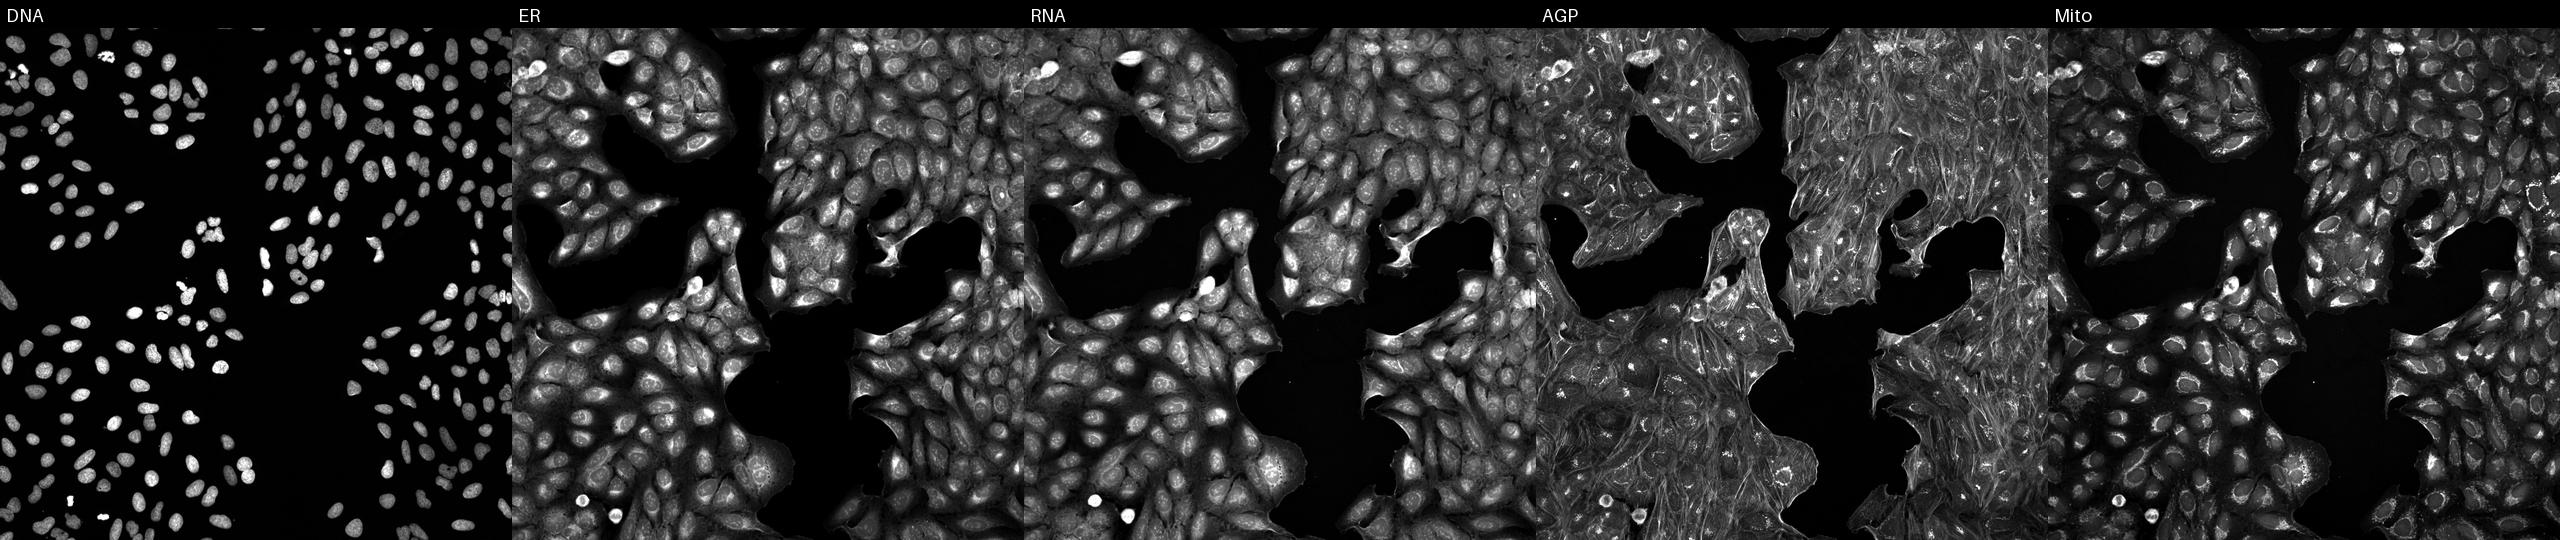
This image strip shows the five Cell Painting channels for a single field of U2OS cells perturbed with a small-molecule compound (InChIKey LLVZBTWPGQVVLW-UHFFFAOYSA-N) (JUMP id JCP2022_050271). Channels (left→right): DNA, ER, RNA, AGP, and Mito. Source 5, plate ACPJUM012, well E12.